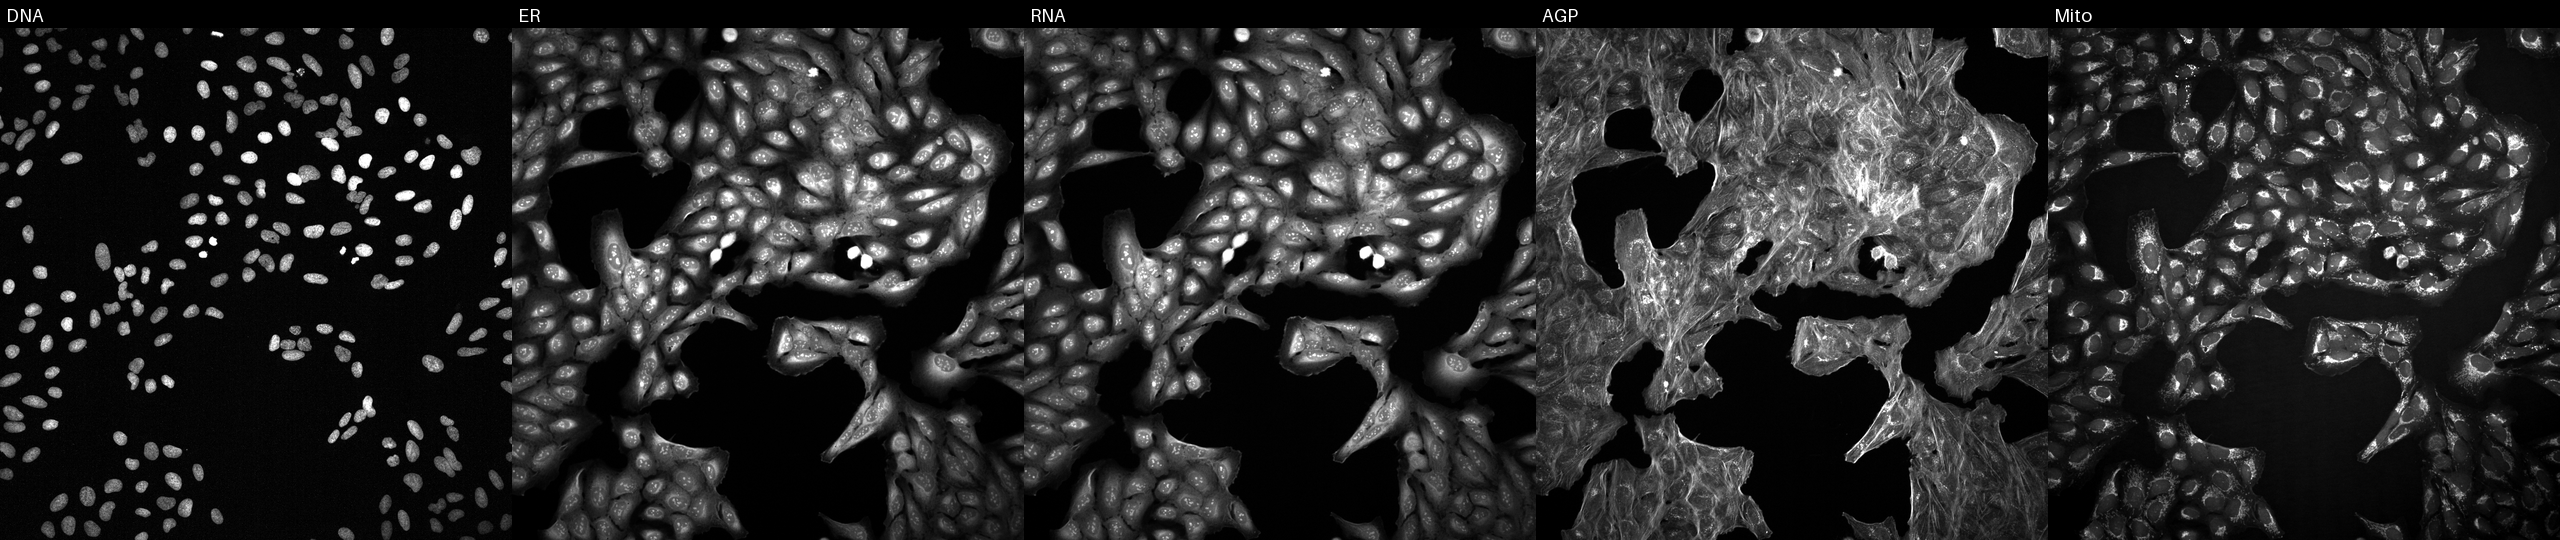
This image strip shows the five Cell Painting channels for a single field of U2OS cells exposed to DMSO alone as a negative control. The five panels, left to right, show DNA (nuclei); ER (endoplasmic reticulum); RNA (nucleoli and cytoplasmic RNA); AGP (actin cytoskeleton, Golgi, and plasma membrane); Mito (mitochondria). Source 2, plate 1053600674, well M21.